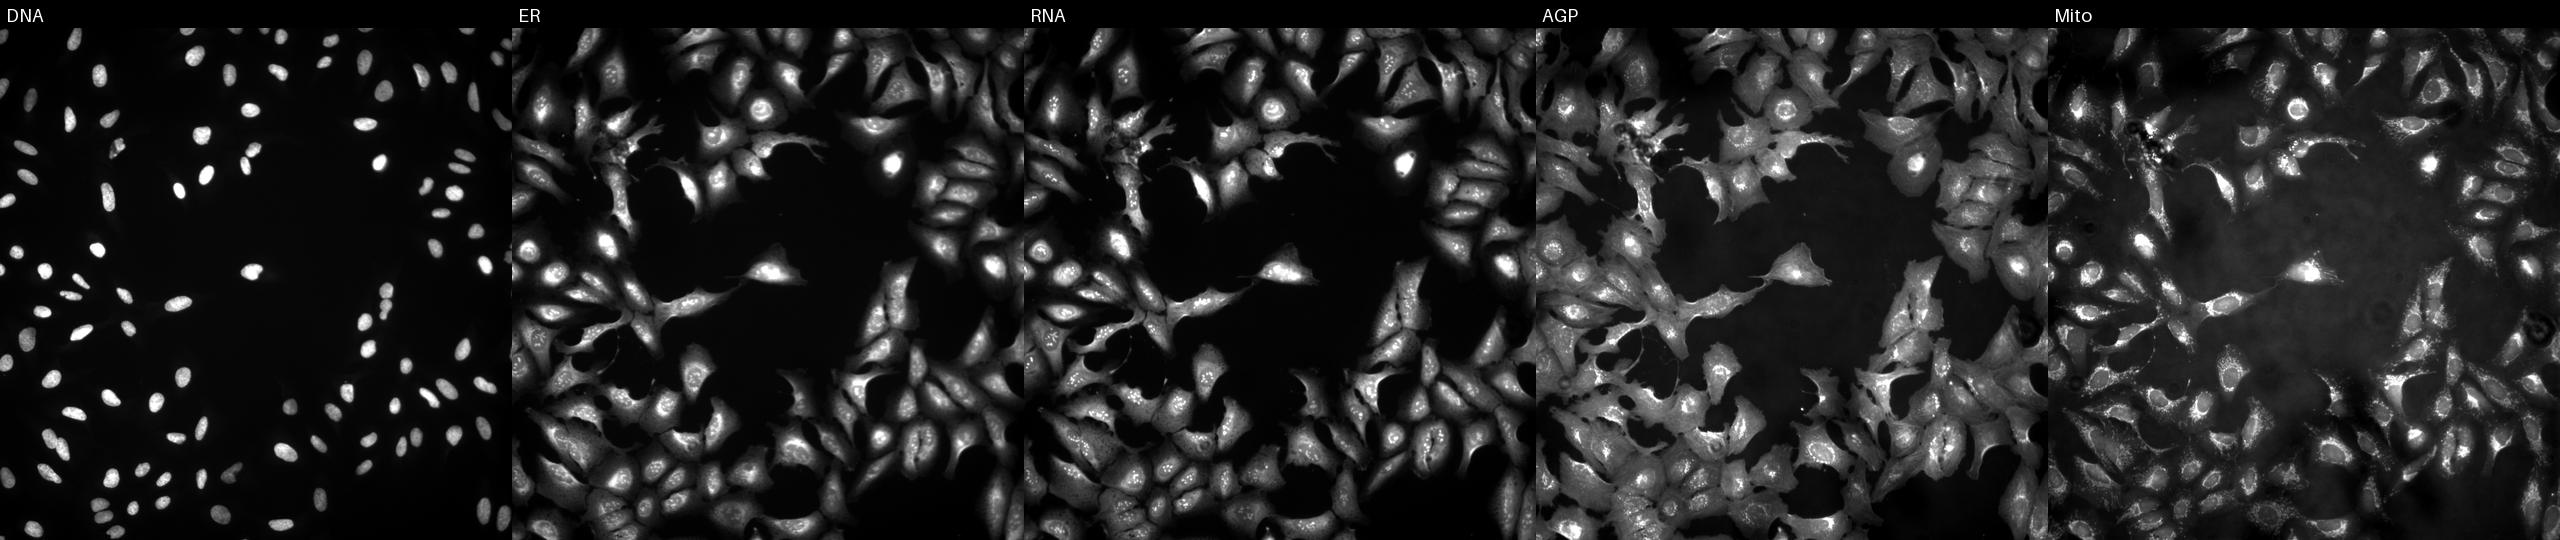
High-content fluorescence microscopy (Cell Painting). Cell line: U2OS. Perturbation: transduced with an ORF construct for LILRB1 (JUMP id JCP2022_907192). From left to right: Hoechst 33342, concanavalin A, SYTO 14, phalloidin and WGA, MitoTracker.